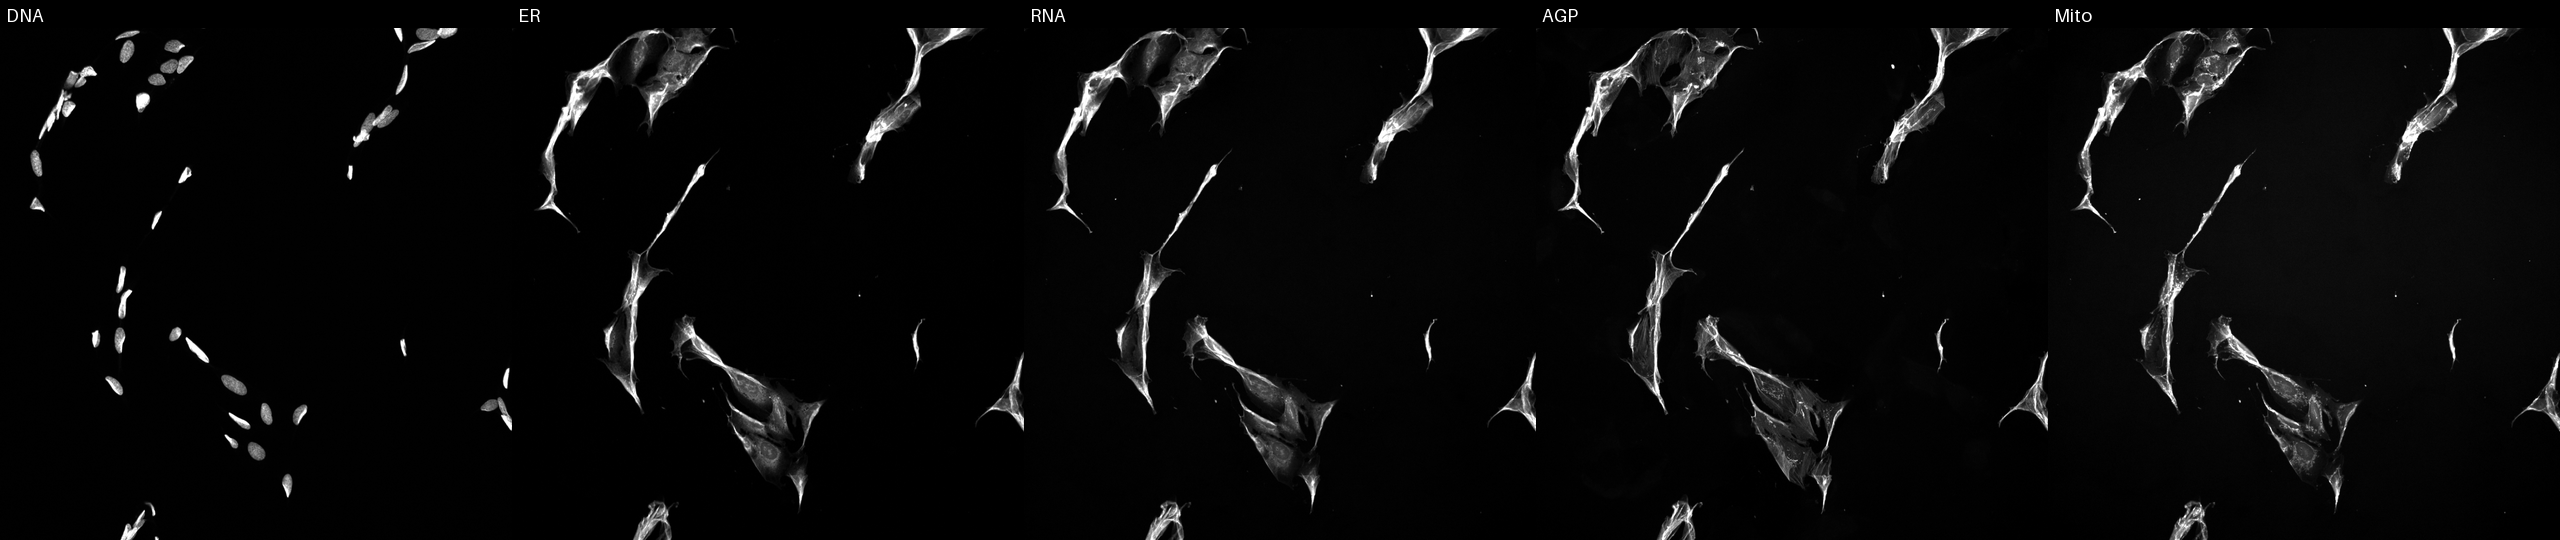
JUMP Cell Painting — TARGET2 plate. U2OS cells perturbed with a small-molecule compound (InChIKey YPHMISFOHDHNIV-UHFFFAOYSA-N). From left to right: Hoechst 33342, concanavalin A, SYTO 14, phalloidin and WGA, MitoTracker.